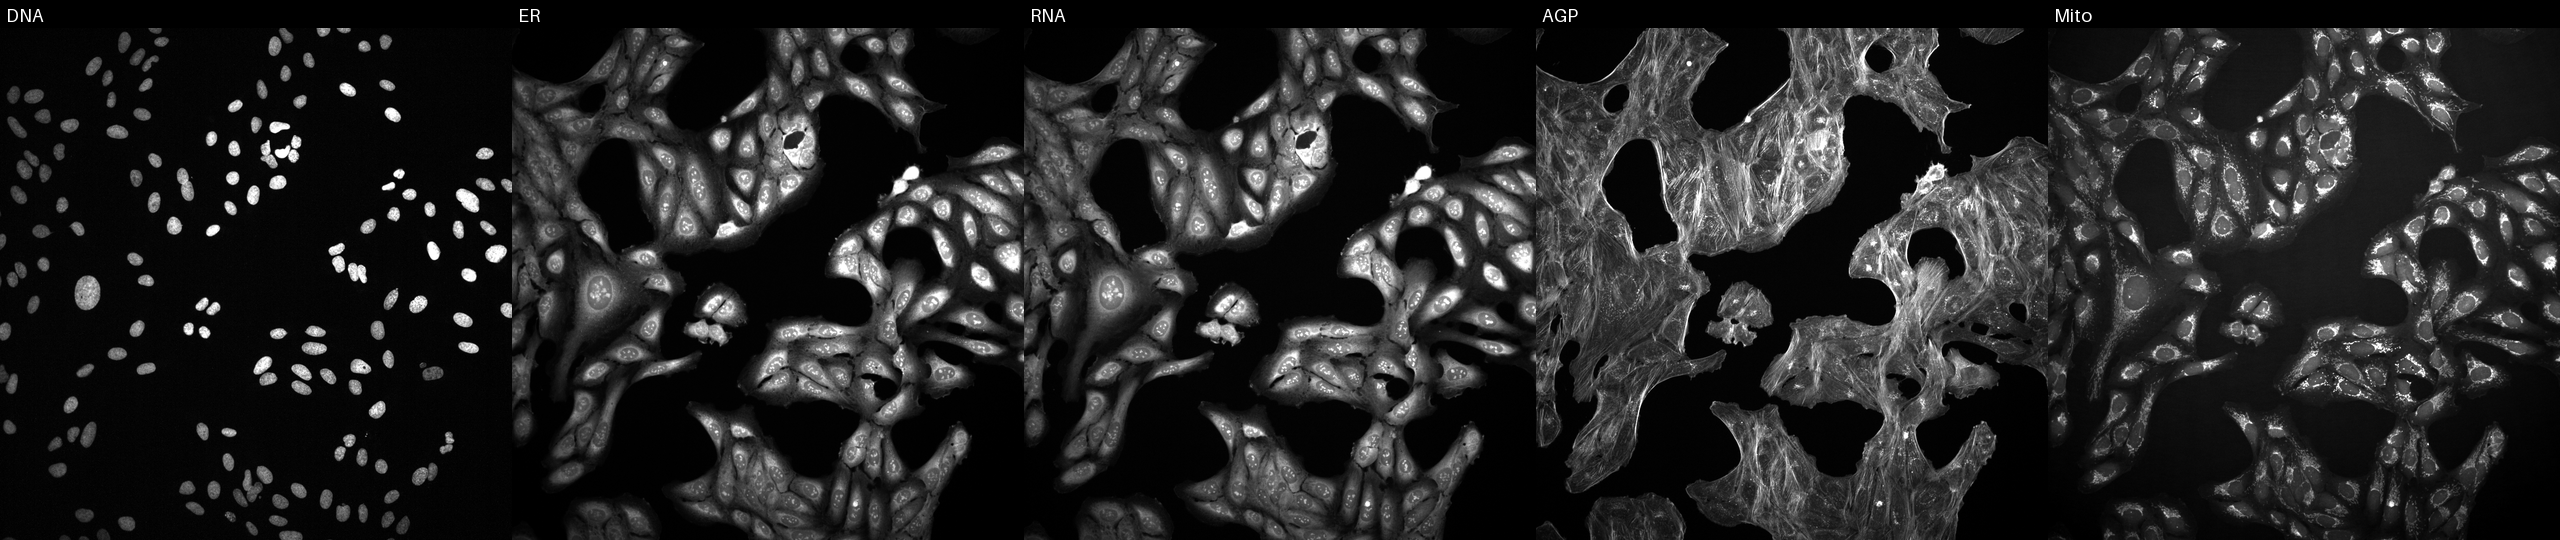
U2OS cells, Cell Painting assay, treated with a small-molecule compound (InChIKey MJVAVZPDRWSRRC-UHFFFAOYSA-N) (JUMP id JCP2022_054618). The five panels, left to right, show DNA (nuclei); ER (endoplasmic reticulum); RNA (nucleoli and cytoplasmic RNA); AGP (actin cytoskeleton, Golgi, and plasma membrane); Mito (mitochondria). Each panel is percentile-stretched 16-bit fluorescence.